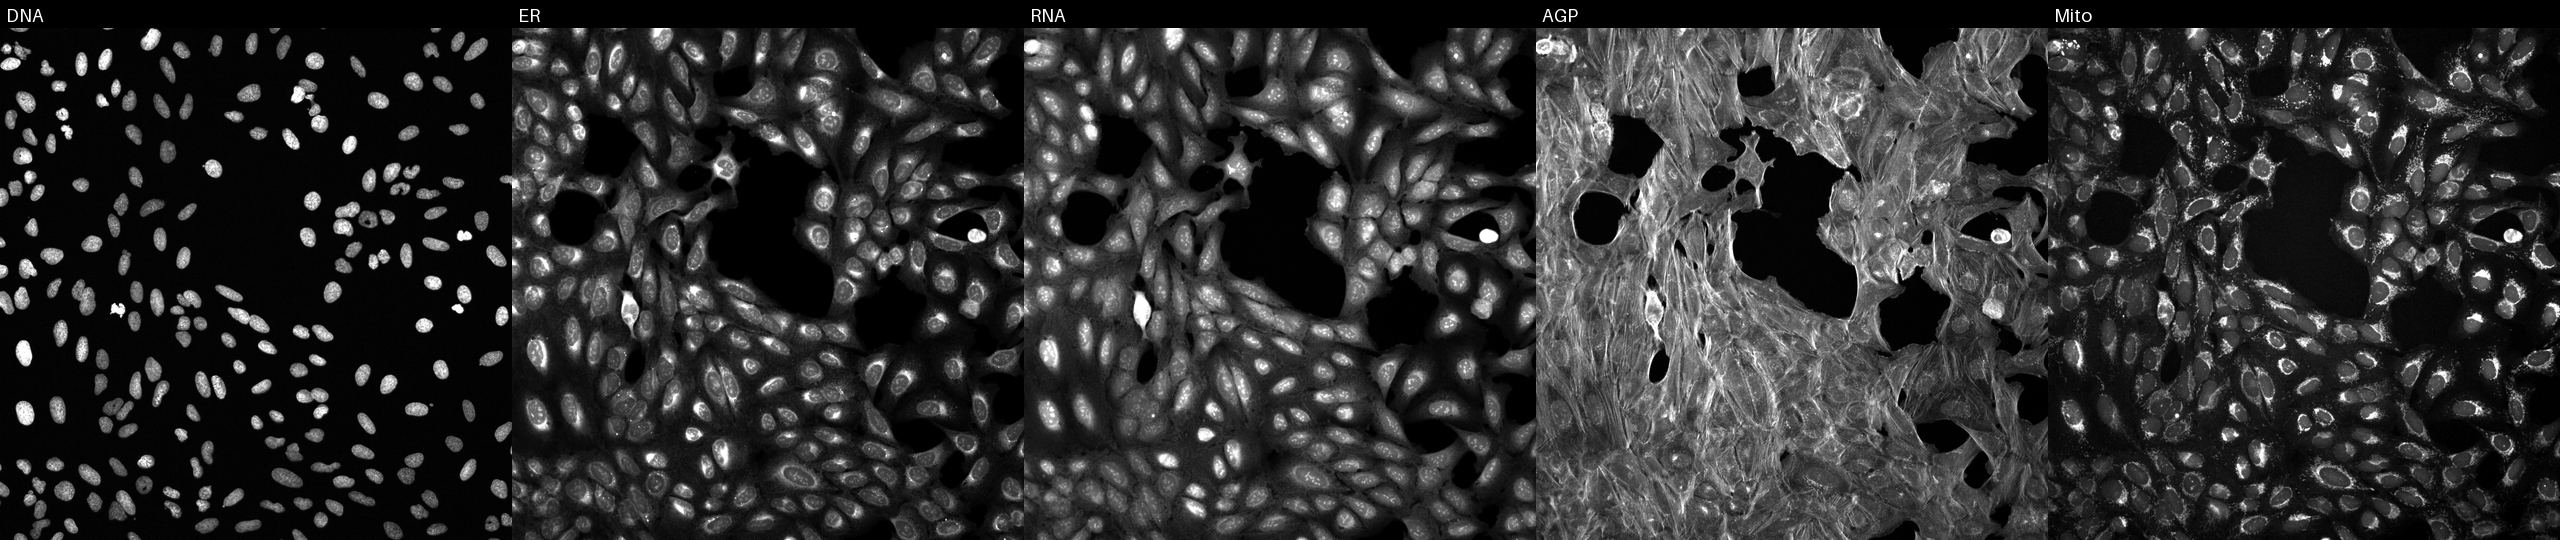
U2OS cells, Cell Painting assay, exposed to a small-molecule compound (JUMP id JCP2022_042907). The five panels, left to right, show DNA, ER, RNA, AGP, and Mito. Each panel is percentile-stretched 16-bit fluorescence. Source 6, plate 110000293082, well F06.